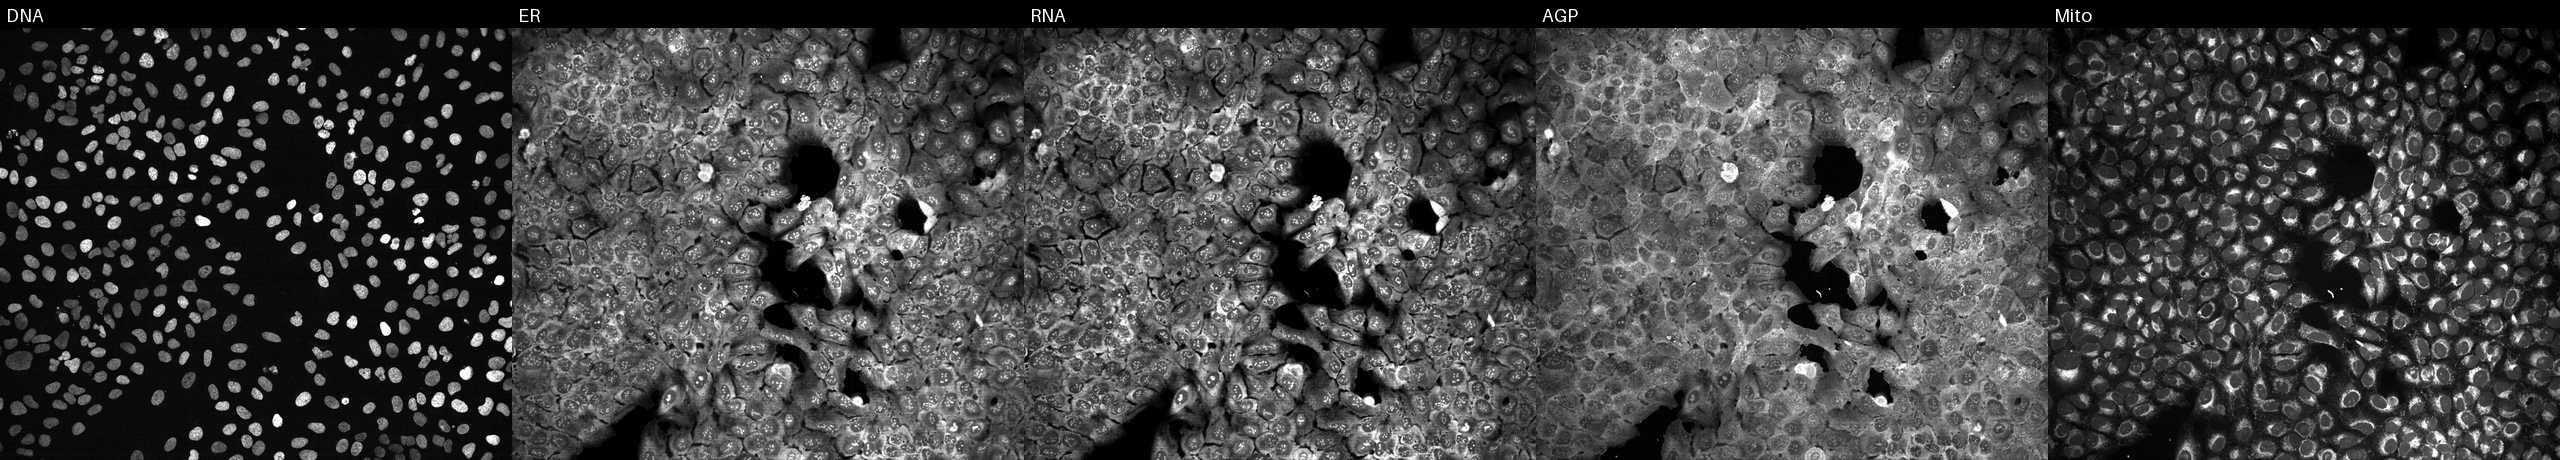
Five-channel Cell Painting image of U2OS cells with HMOX2 knocked out by CRISPR (JUMP id JCP2022_803156). Channels (left→right): Hoechst 33342, concanavalin A, SYTO 14, phalloidin and WGA, MitoTracker.